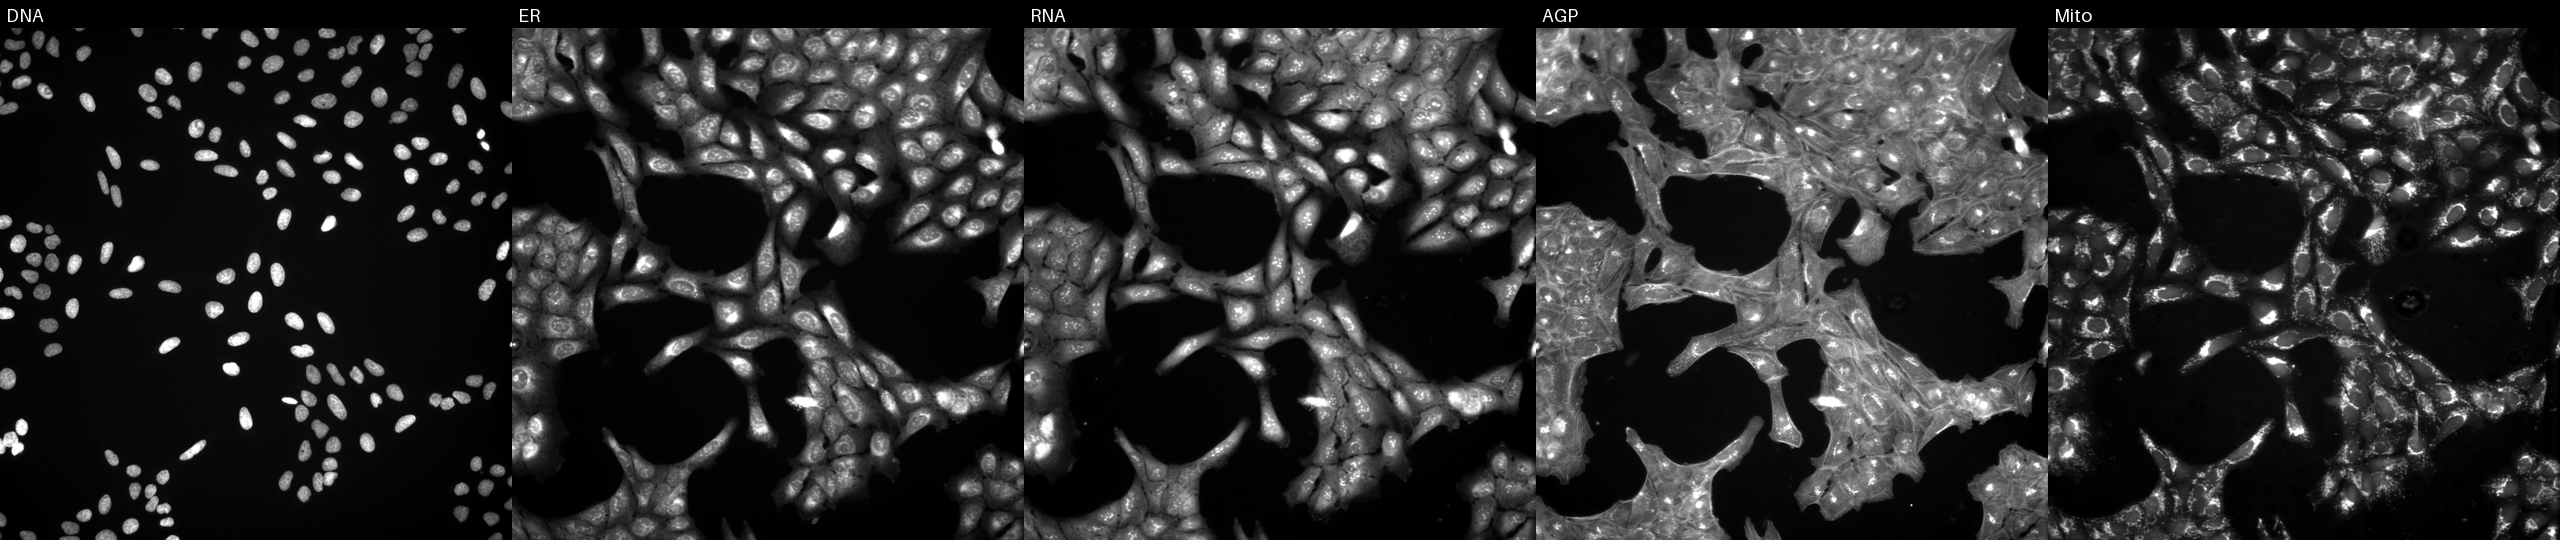
JUMP Cell Painting — COMPOUND plate. U2OS cells treated with a small-molecule compound (InChIKey QHHBTSZEBIZEGQ-UHFFFAOYSA-N) (JUMP id JCP2022_073439). From left to right: DNA, ER, RNA, AGP, and Mito.